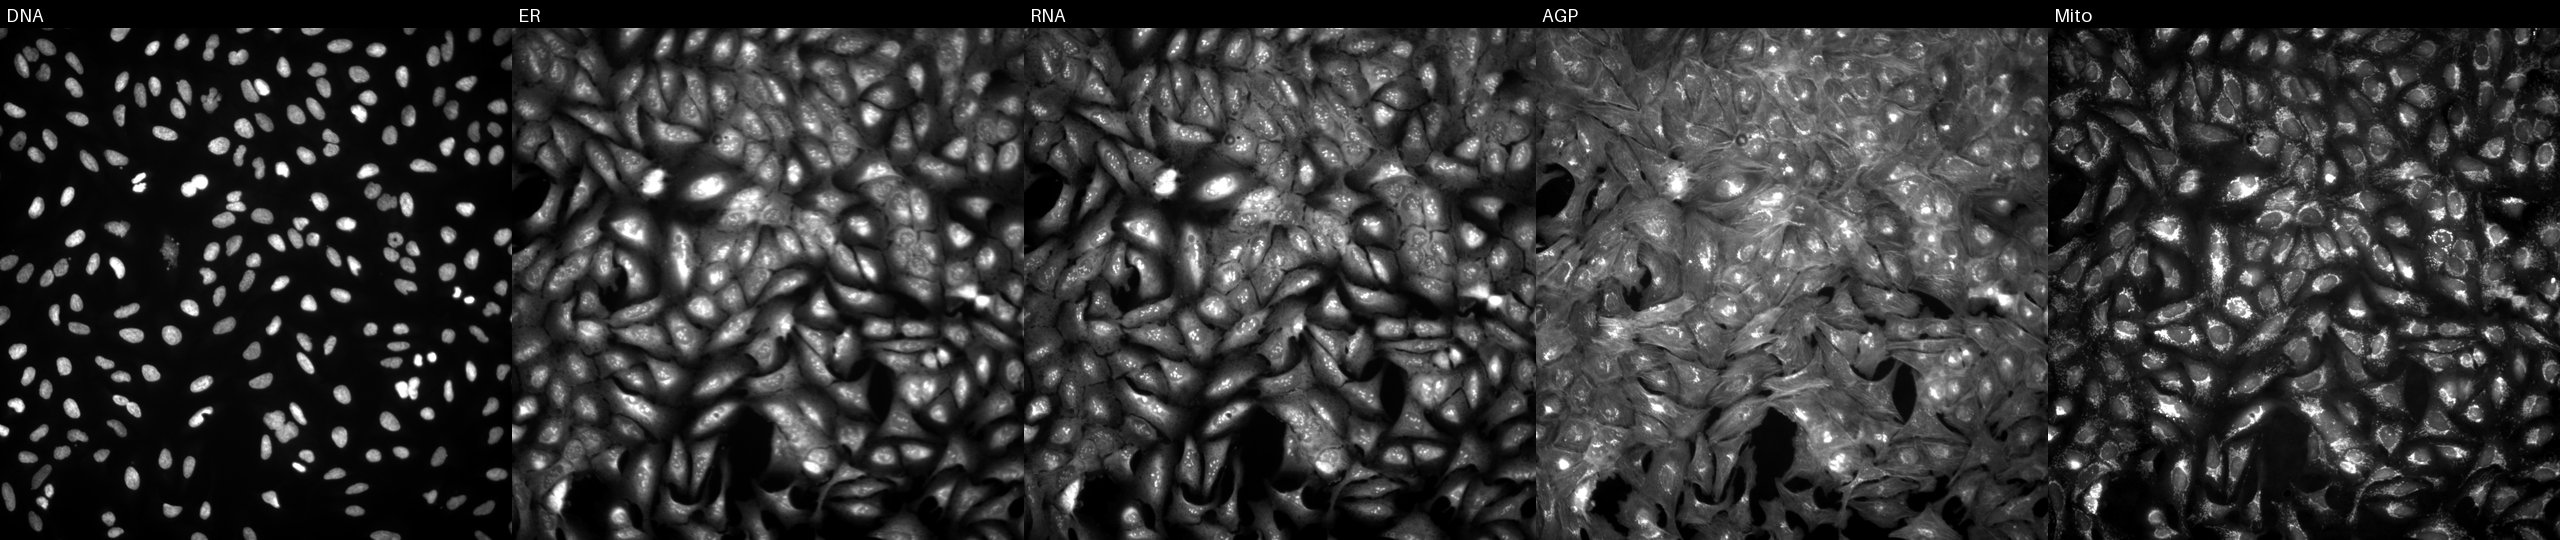
JUMP Cell Painting — ORF plate. U2OS cells transduced with an ORF construct for ZMYM1 (JUMP id JCP2022_911773). From left to right: DNA, ER, RNA, AGP, and Mito.